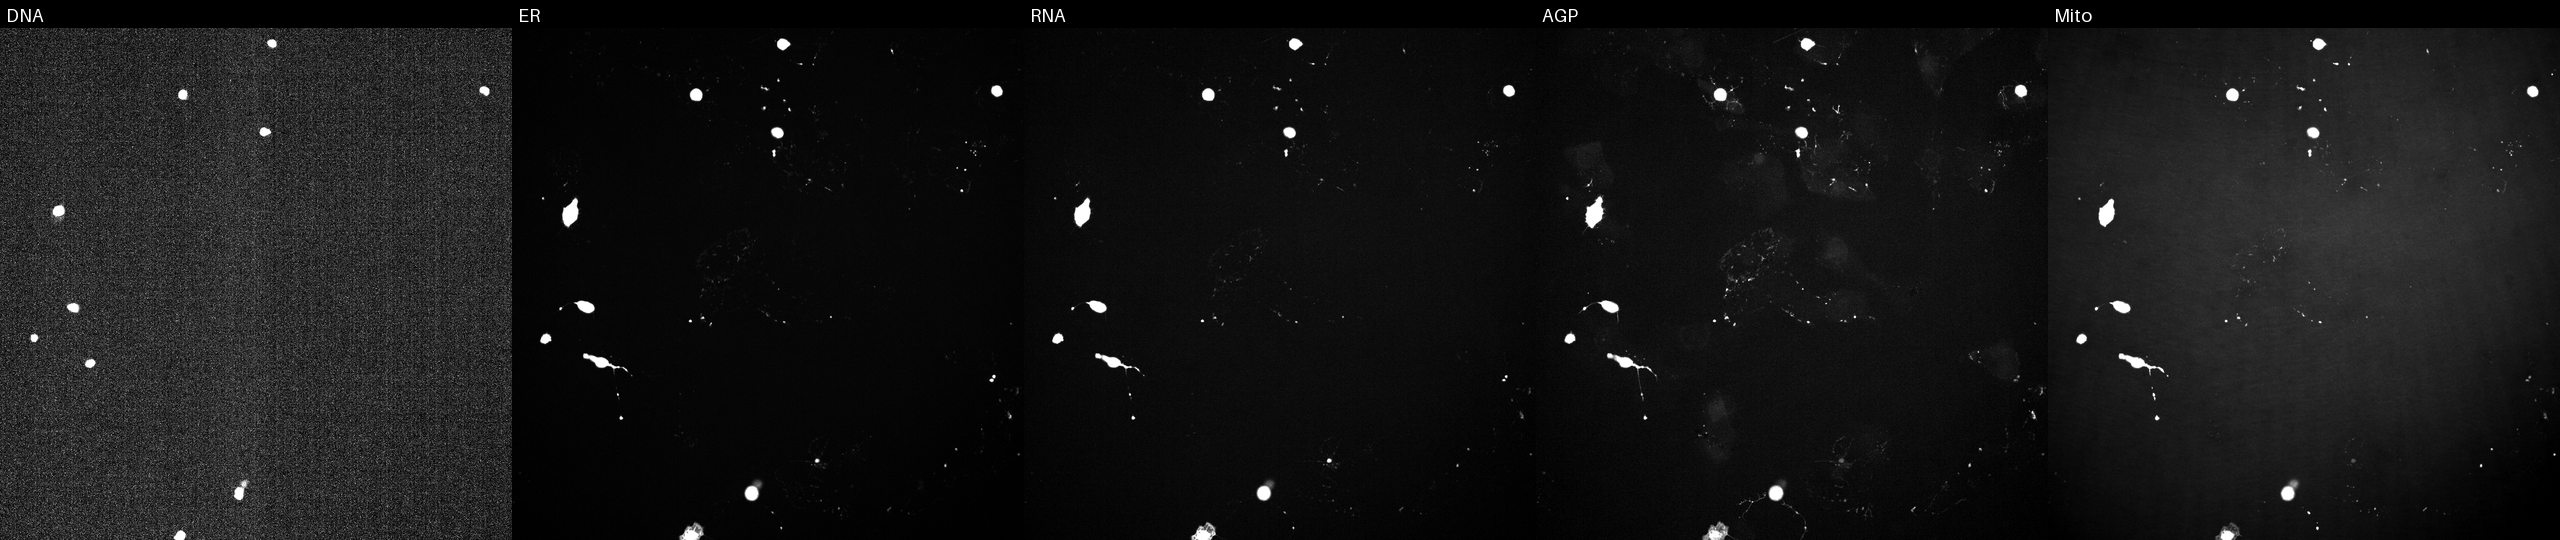
Five-channel Cell Painting image of U2OS cells treated with a small-molecule compound (InChIKey PKCYYPHSCUSQDK-UHFFFAOYSA-N) (JUMP id JCP2022_069131). Channels (left→right): DNA, ER, RNA, AGP, and Mito.